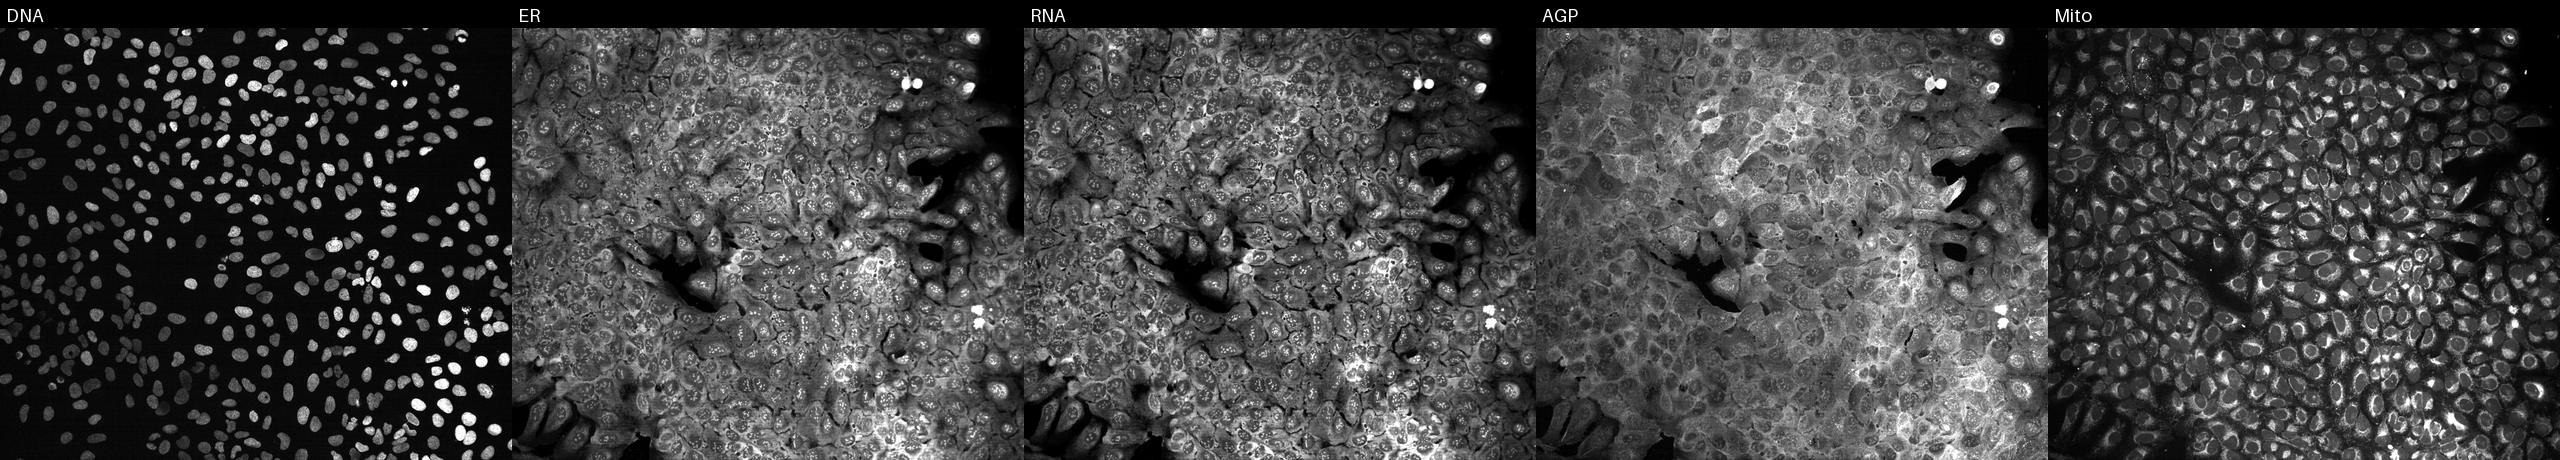
JUMP Cell Painting — CRISPR plate. U2OS cells with a non-targeting CRISPR guide (negative control) (JUMP id JCP2022_800002). The five panels, left to right, show Hoechst 33342, concanavalin A, SYTO 14, phalloidin and WGA, MitoTracker.